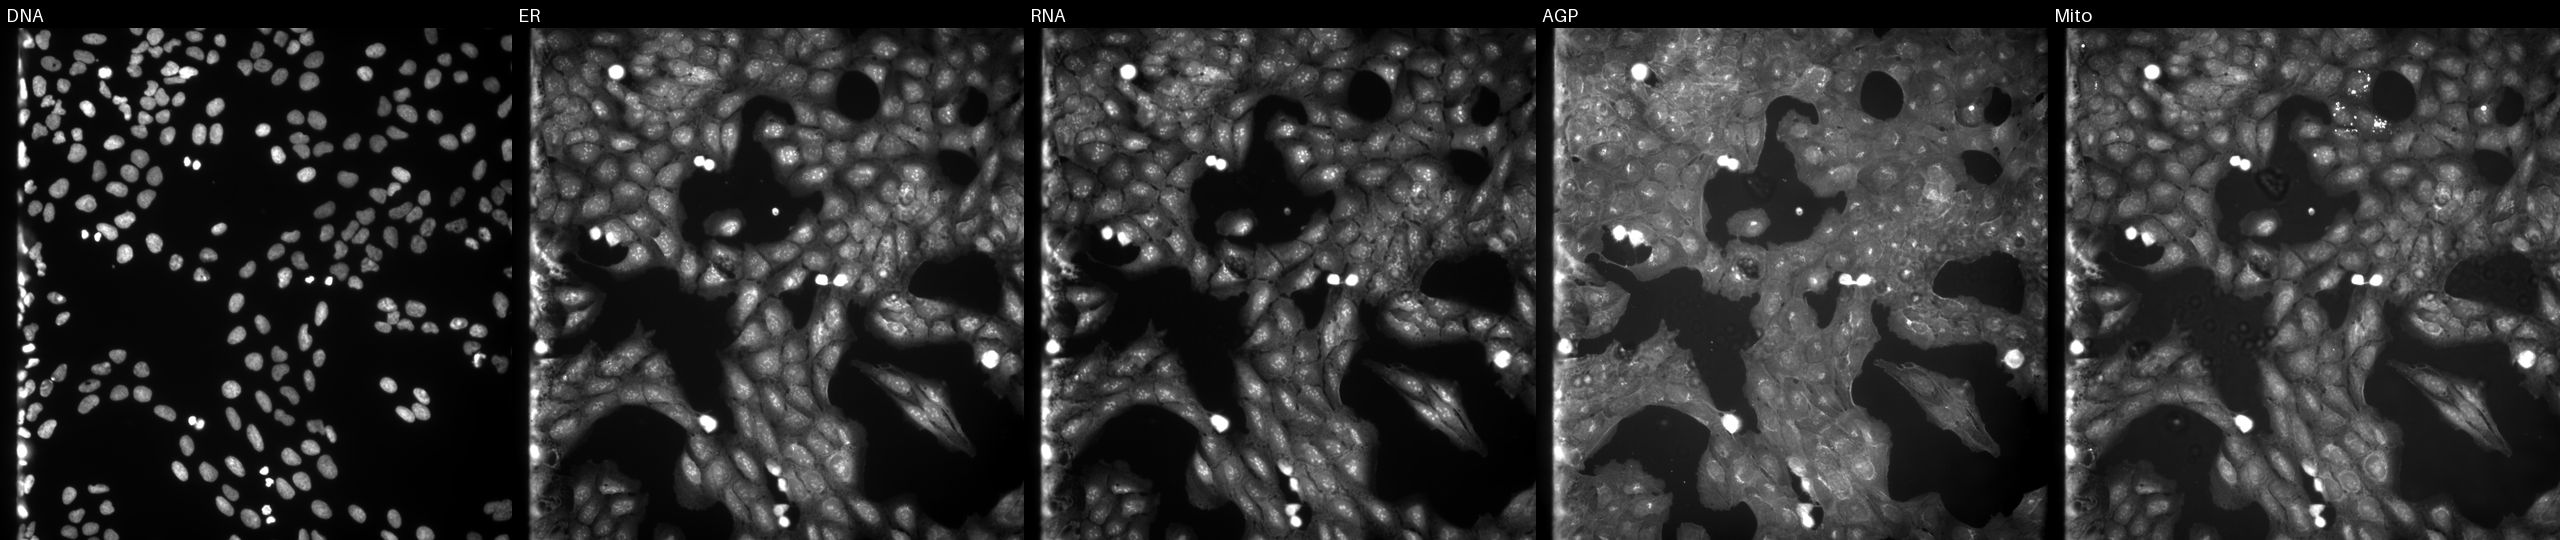
U2OS cells, Cell Painting assay, perturbed with a small-molecule compound. Channels (left→right): Hoechst 33342, concanavalin A, SYTO 14, phalloidin and WGA, MitoTracker. Each panel is percentile-stretched 16-bit fluorescence.